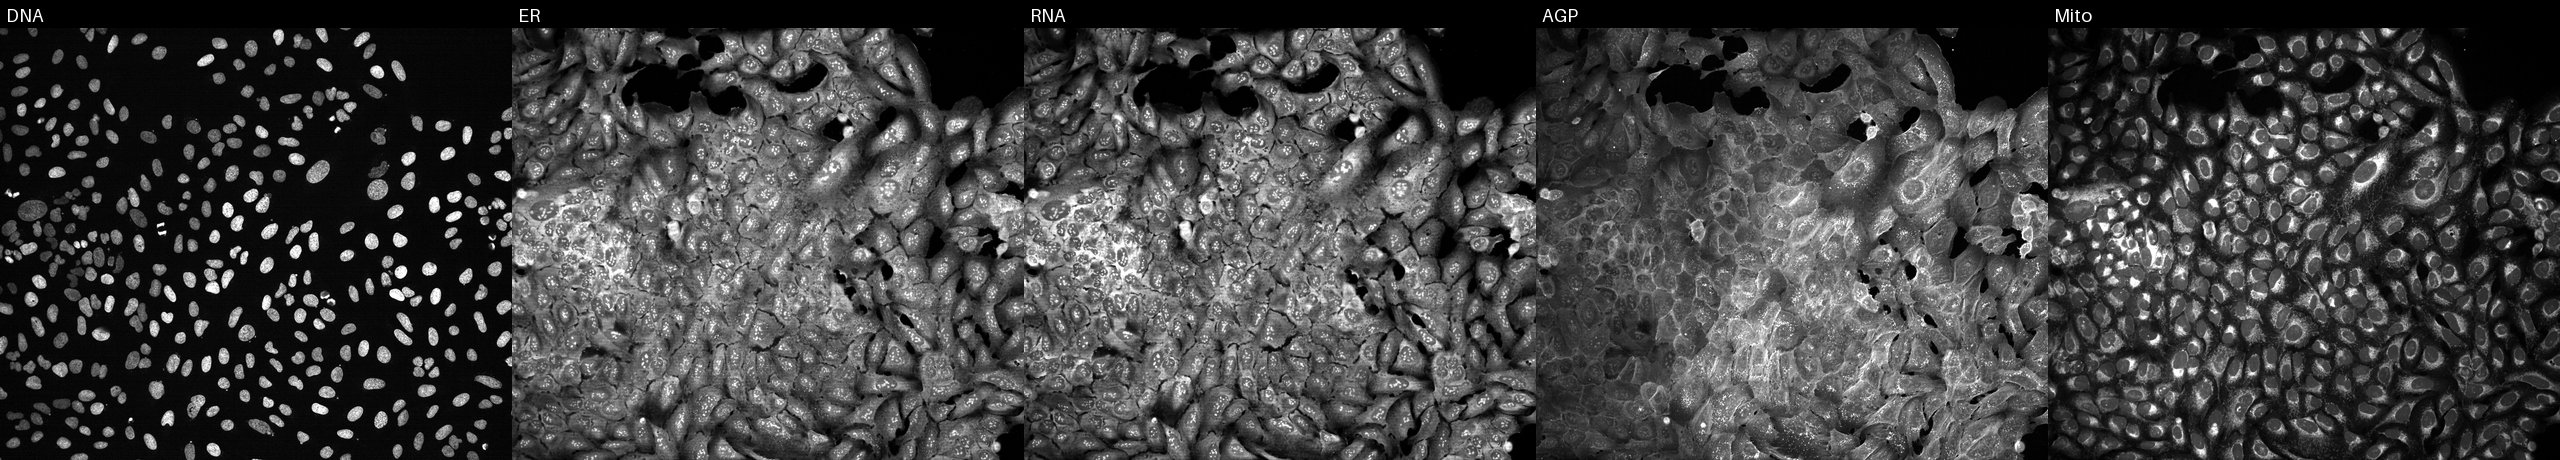
This image strip shows the five Cell Painting channels for a single field of U2OS cells with MMP16 knocked out by CRISPR. Panels show, left to right, DNA (nuclei); ER (endoplasmic reticulum); RNA (nucleoli and cytoplasmic RNA); AGP (actin cytoskeleton, Golgi, and plasma membrane); Mito (mitochondria).